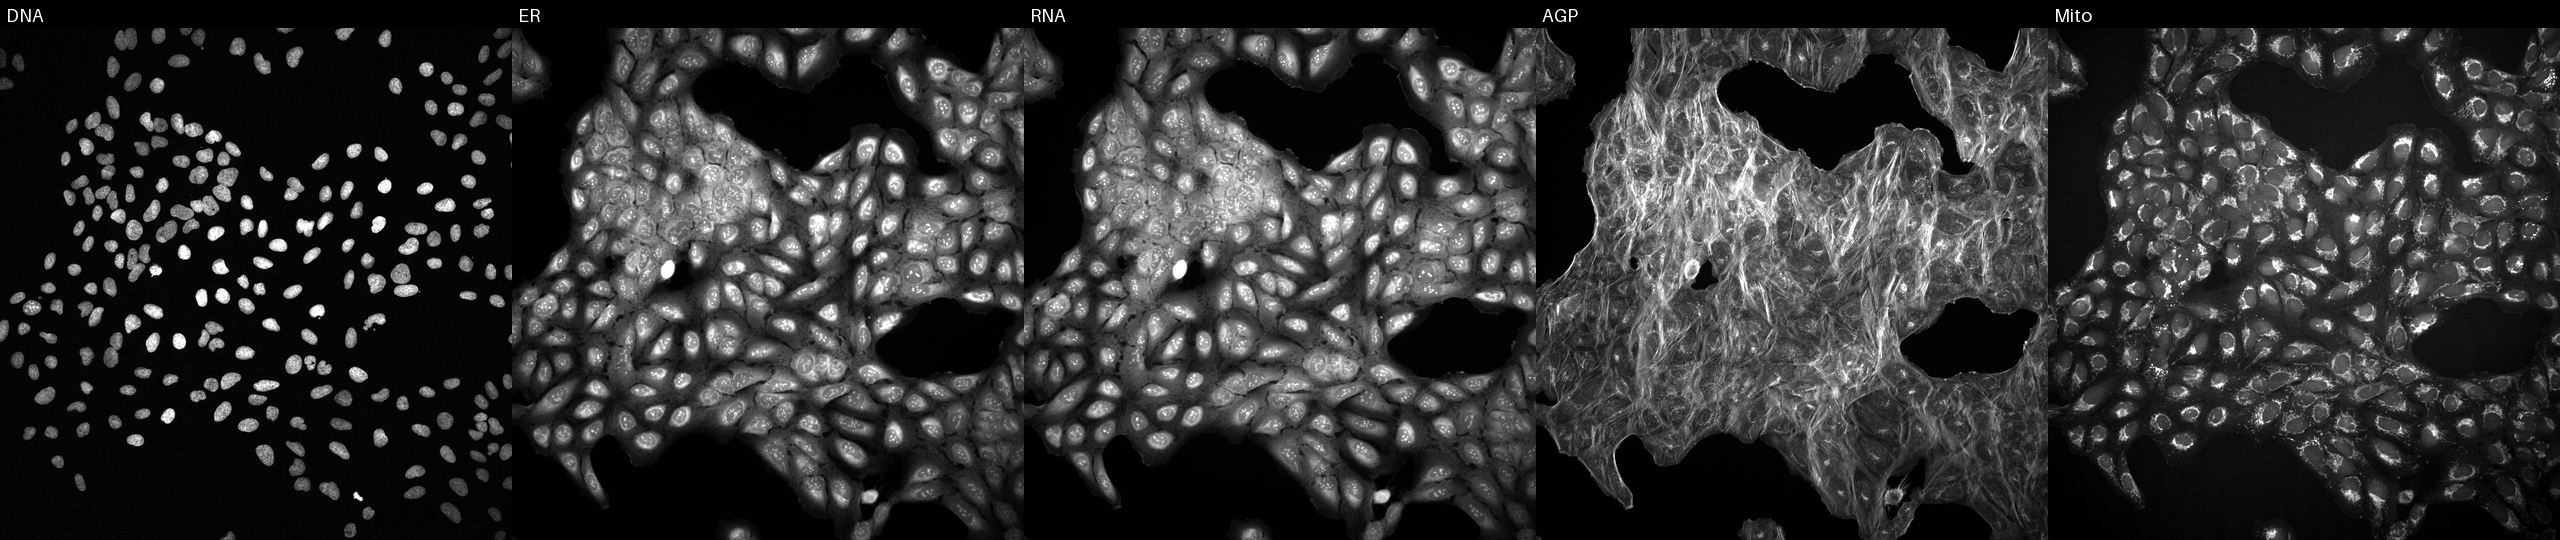
U2OS cells, Cell Painting assay, with an unidentified perturbation (not annotated in JUMP metadata). Channels (left→right): Hoechst 33342, concanavalin A, SYTO 14, phalloidin and WGA, MitoTracker. Each panel is percentile-stretched 16-bit fluorescence.